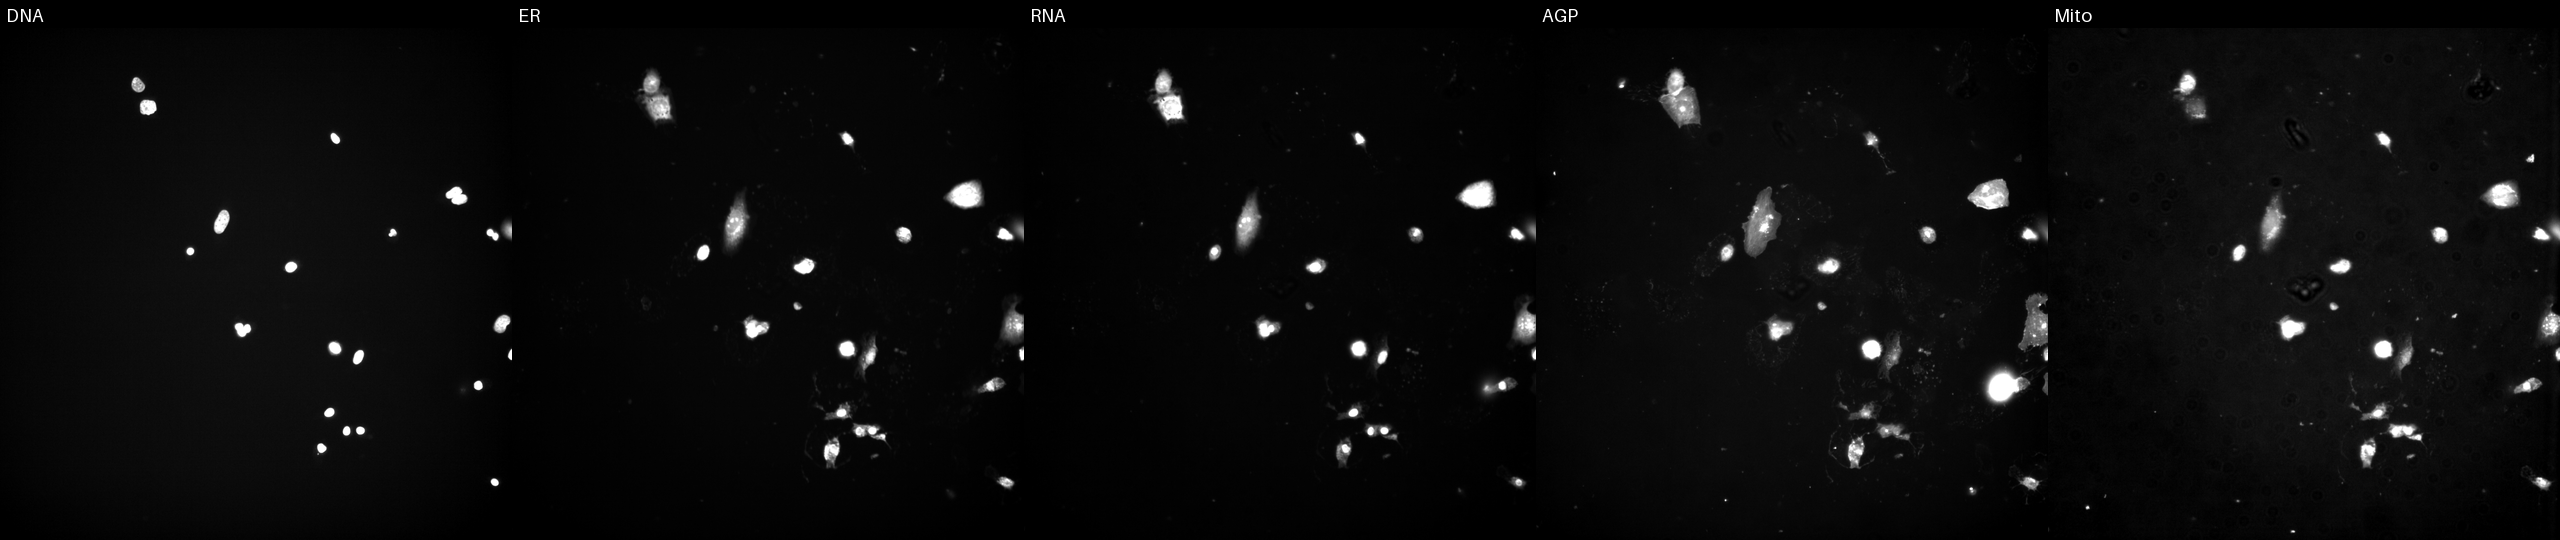
Five-channel Cell Painting image of U2OS cells exposed to a small-molecule compound (InChIKey DUKQPWDVIZDABV-UHFFFAOYSA-N) (JUMP id JCP2022_018280). The five panels, left to right, show Hoechst 33342, concanavalin A, SYTO 14, phalloidin and WGA, MitoTracker. Source 3, plate JCPQC051, well D08.